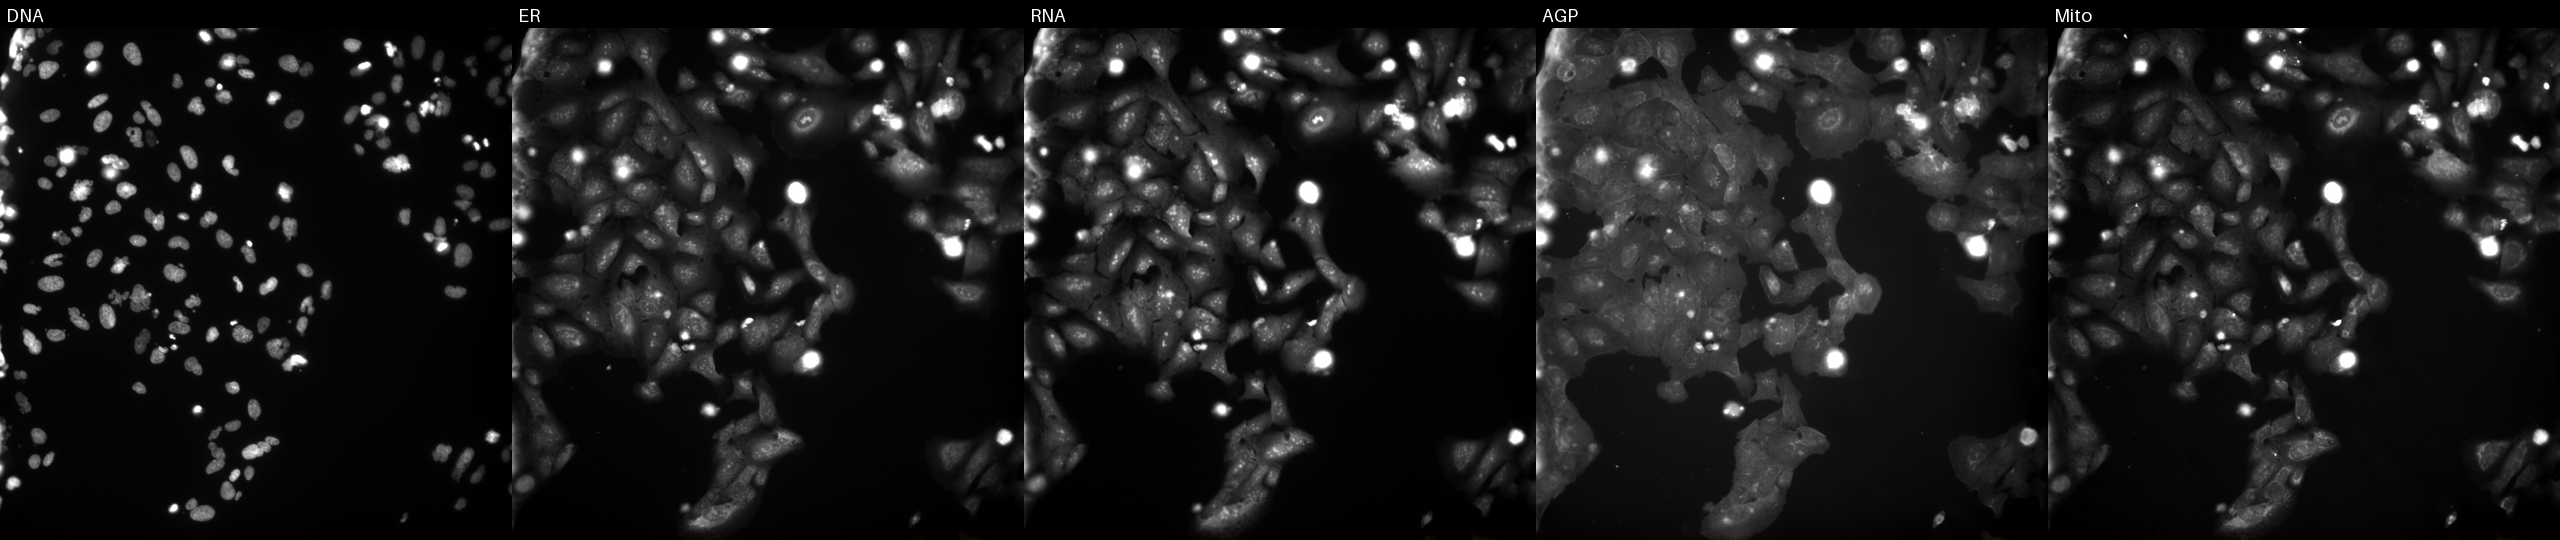
JUMP Cell Painting — COMPOUND plate. U2OS cells exposed to a small-molecule compound (InChIKey GTUVJKCVOKQTIH-UHFFFAOYSA-N). Panels show, left to right, DNA (nuclei); ER (endoplasmic reticulum); RNA (nucleoli and cytoplasmic RNA); AGP (actin cytoskeleton, Golgi, and plasma membrane); Mito (mitochondria).